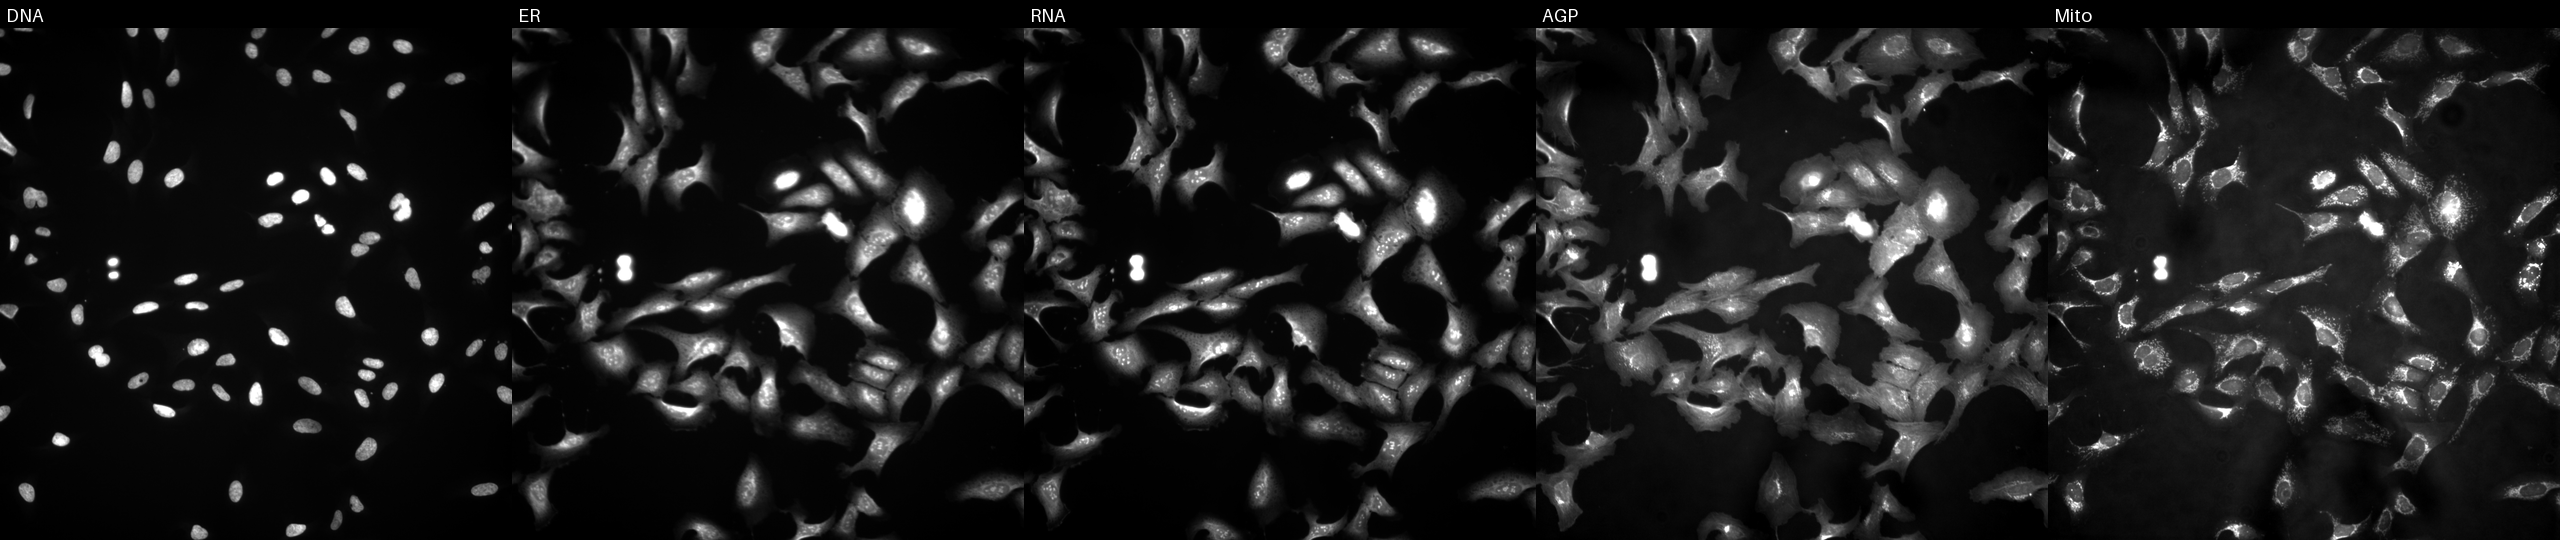
High-content fluorescence microscopy (Cell Painting). Cell line: U2OS. Perturbation: transduced with an ORF construct for KIF2B. Panels show, left to right, DNA (nuclei); ER (endoplasmic reticulum); RNA (nucleoli and cytoplasmic RNA); AGP (actin cytoskeleton, Golgi, and plasma membrane); Mito (mitochondria). Source 4, plate BR00121543, well E06.